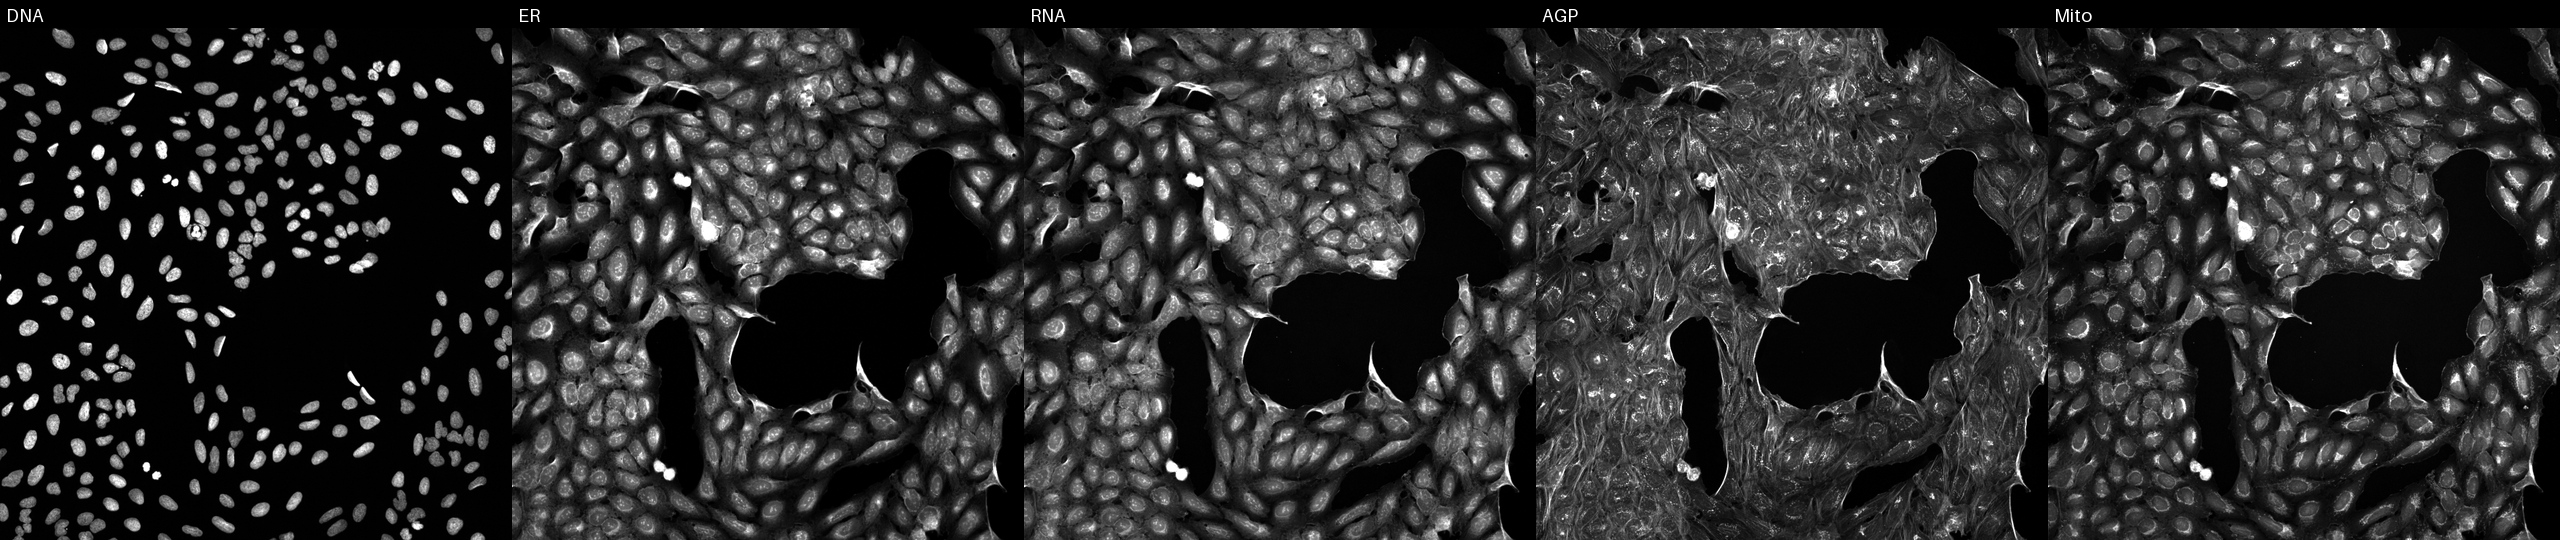
Five-channel Cell Painting image of U2OS cells exposed to DMSO alone as a negative control. From left to right: DNA (nuclei); ER (endoplasmic reticulum); RNA (nucleoli and cytoplasmic RNA); AGP (actin cytoskeleton, Golgi, and plasma membrane); Mito (mitochondria).